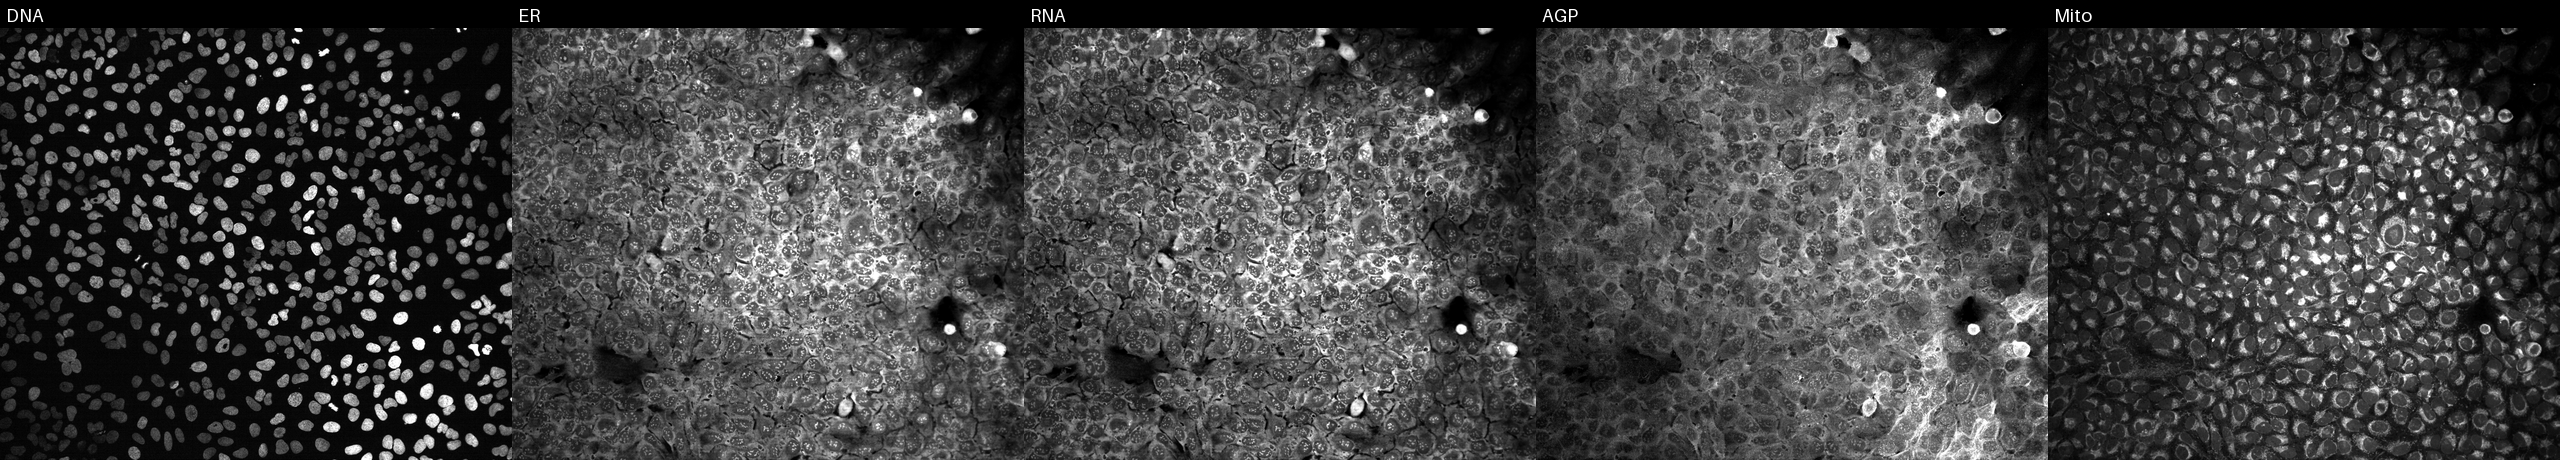
U2OS cells, Cell Painting assay, treated with DMSO vehicle only (negative control) (JUMP id JCP2022_033924). The five panels, left to right, show DNA, ER, RNA, AGP, and Mito. Each panel is percentile-stretched 16-bit fluorescence. Source 13, plate CP-CC9-R3-01, well L02.